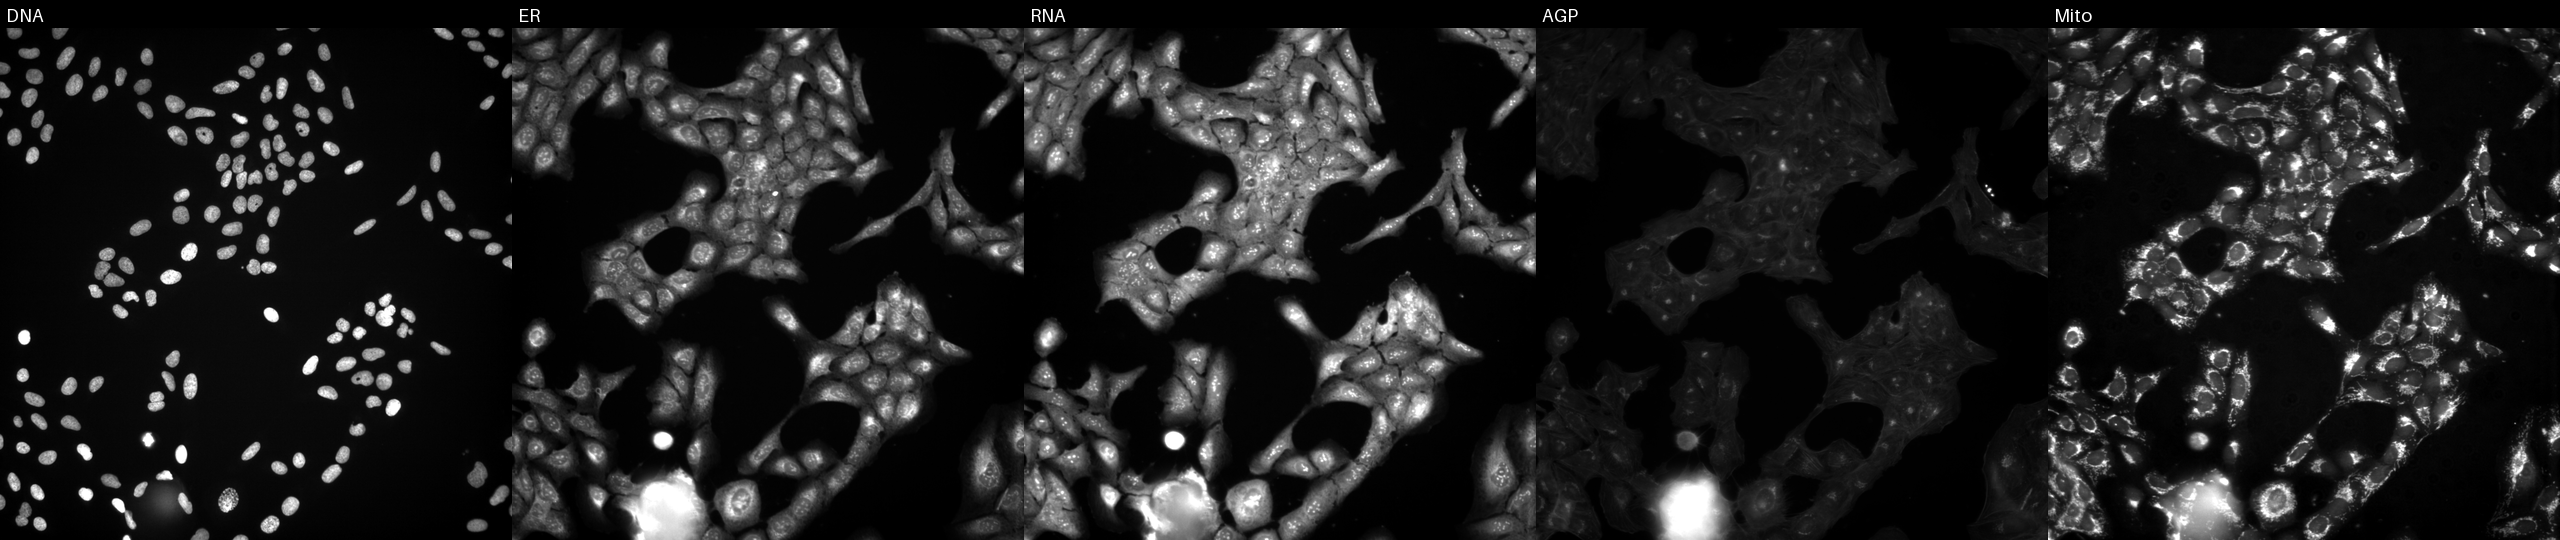
From left to right: Hoechst 33342, concanavalin A, SYTO 14, phalloidin and WGA, MitoTracker. U2OS osteosarcoma cells perturbed with a small-molecule compound (InChIKey FHZZDIALYGZELV-UHFFFAOYSA-N). Cell Painting assay, JUMP-CP dataset.